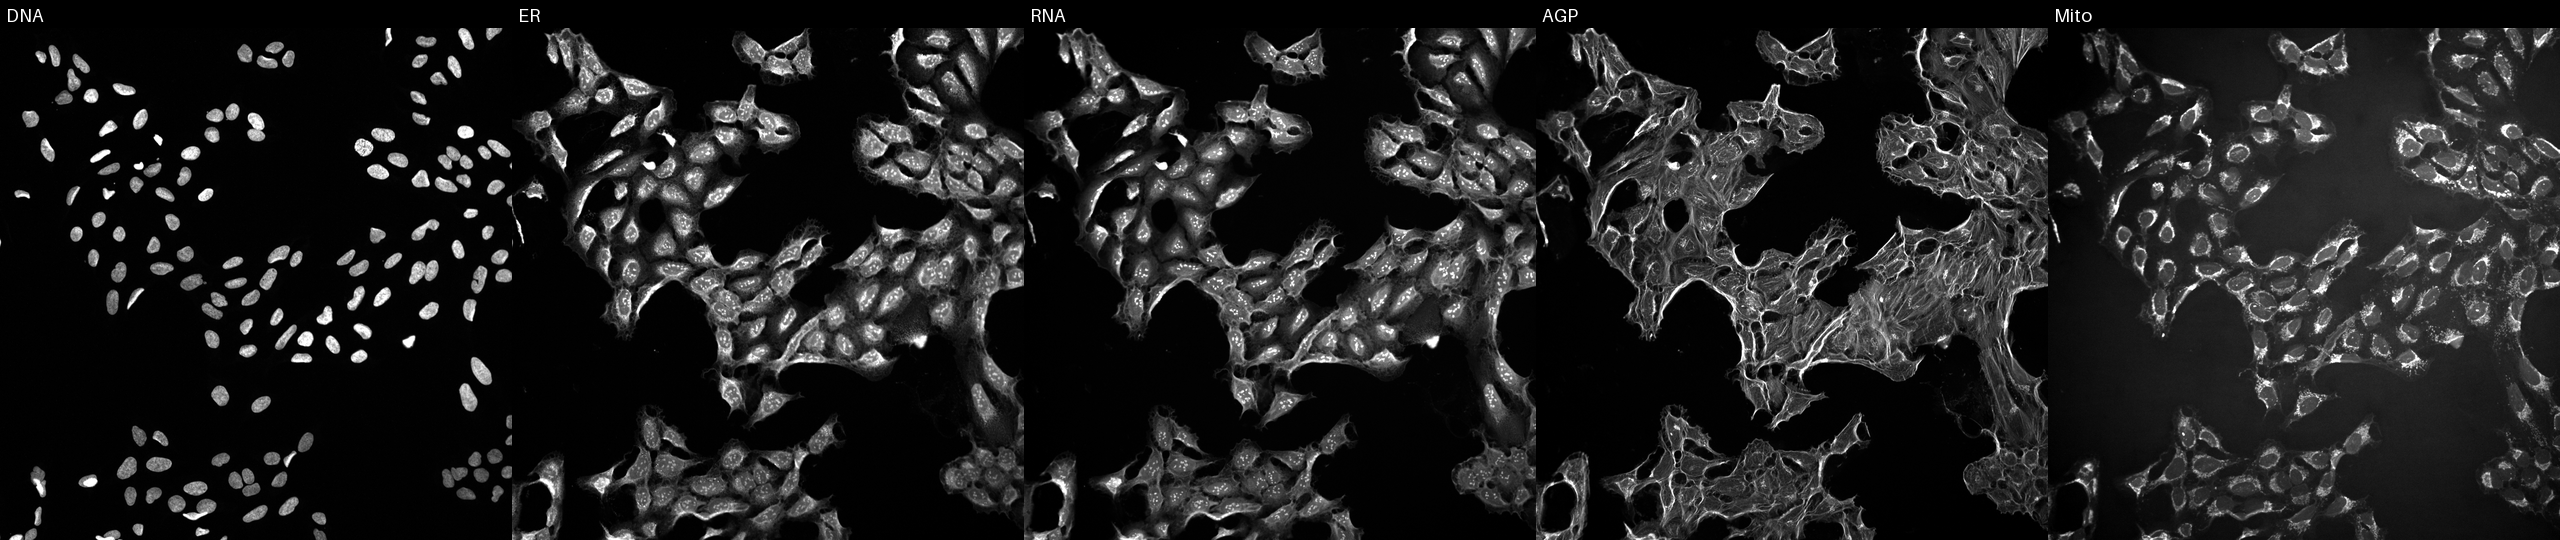
High-content fluorescence microscopy (Cell Painting). Cell line: U2OS. Perturbation: exposed to DMSO alone as a negative control (JUMP id JCP2022_033924). Panels show, left to right, DNA (nuclei); ER (endoplasmic reticulum); RNA (nucleoli and cytoplasmic RNA); AGP (actin cytoskeleton, Golgi, and plasma membrane); Mito (mitochondria).